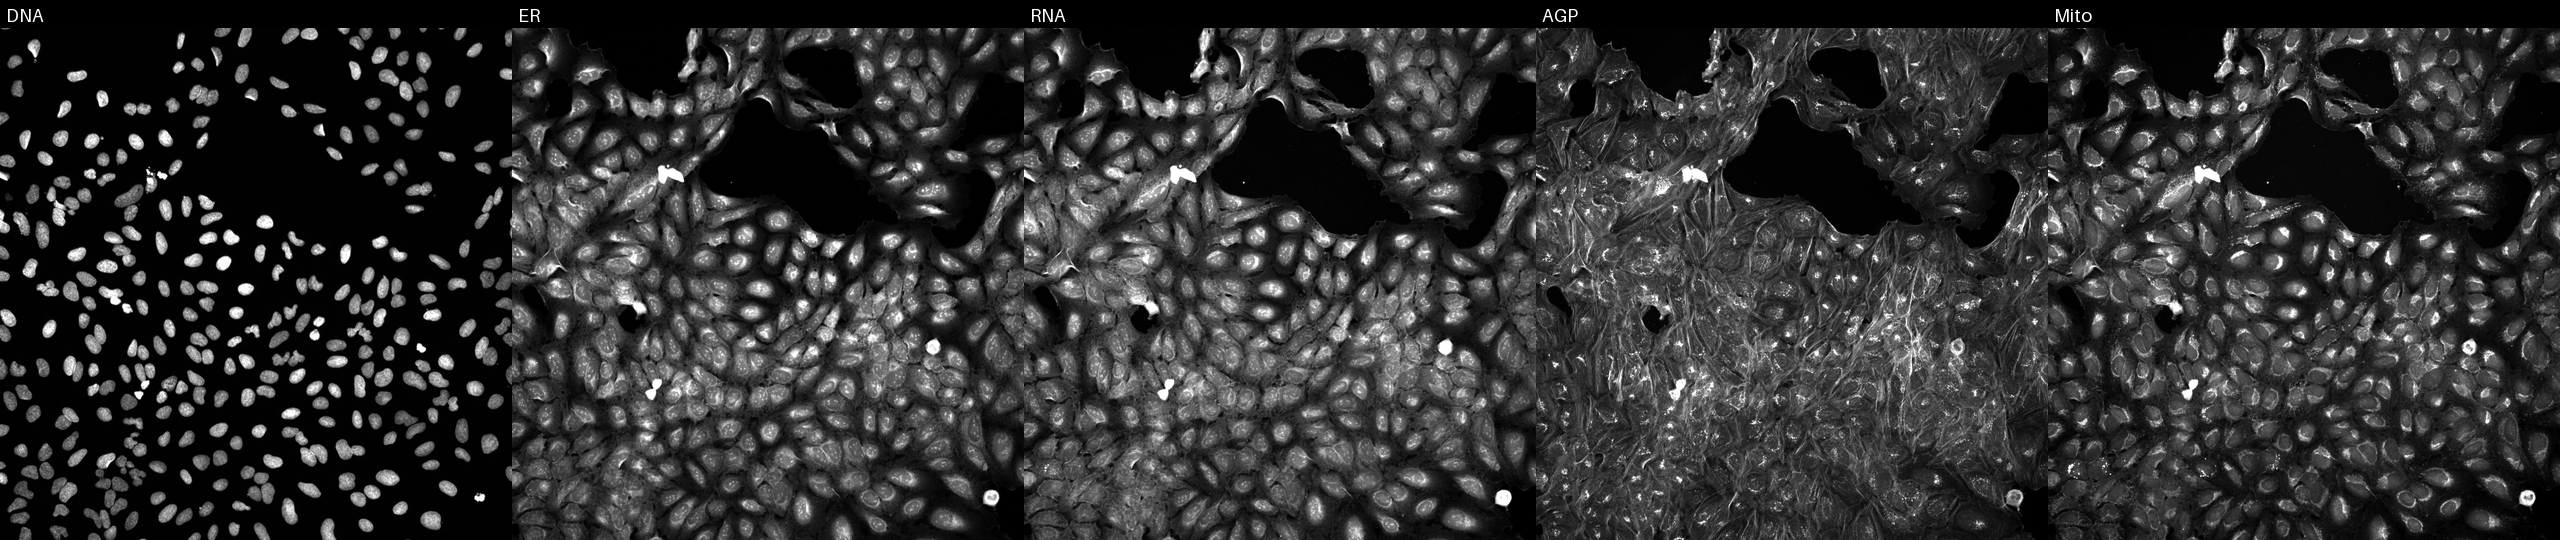
JUMP Cell Painting — COMPOUND plate. U2OS cells treated with DMSO vehicle only (negative control). Panels show, left to right, DNA, ER, RNA, AGP, and Mito. Source 5, plate APTJUM106, well B23.